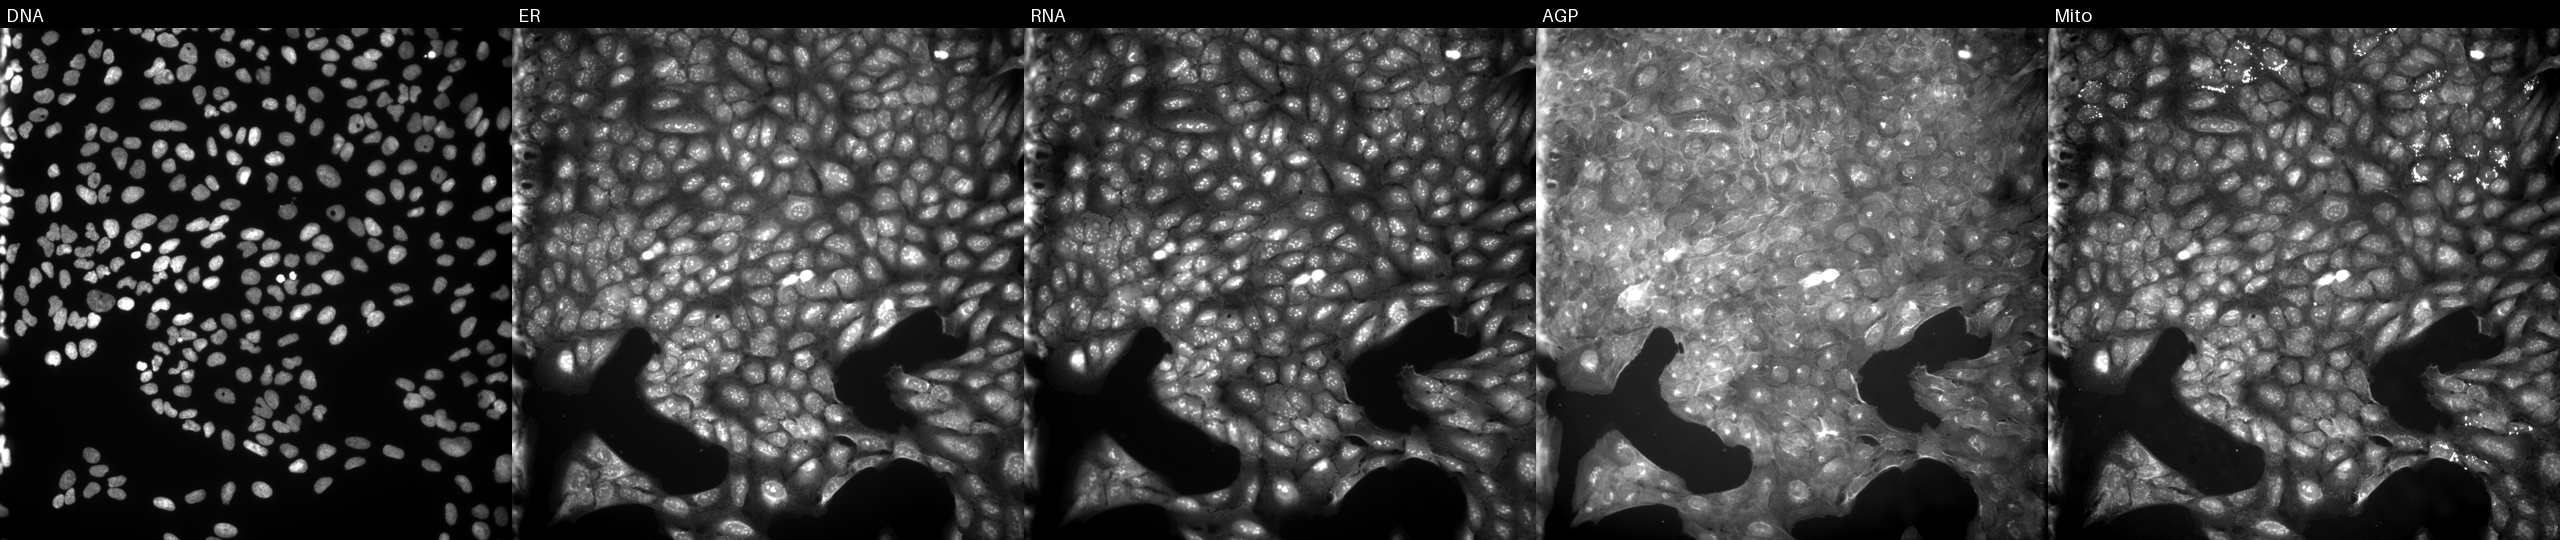
High-content fluorescence microscopy (Cell Painting). Cell line: U2OS. Perturbation: exposed to a small-molecule compound (InChIKey NYFDINKAZNANAR-UHFFFAOYSA-N) (JUMP id JCP2022_062126). Panels show, left to right, DNA (nuclei); ER (endoplasmic reticulum); RNA (nucleoli and cytoplasmic RNA); AGP (actin cytoskeleton, Golgi, and plasma membrane); Mito (mitochondria). Source 9, plate GR00003382, well H19.